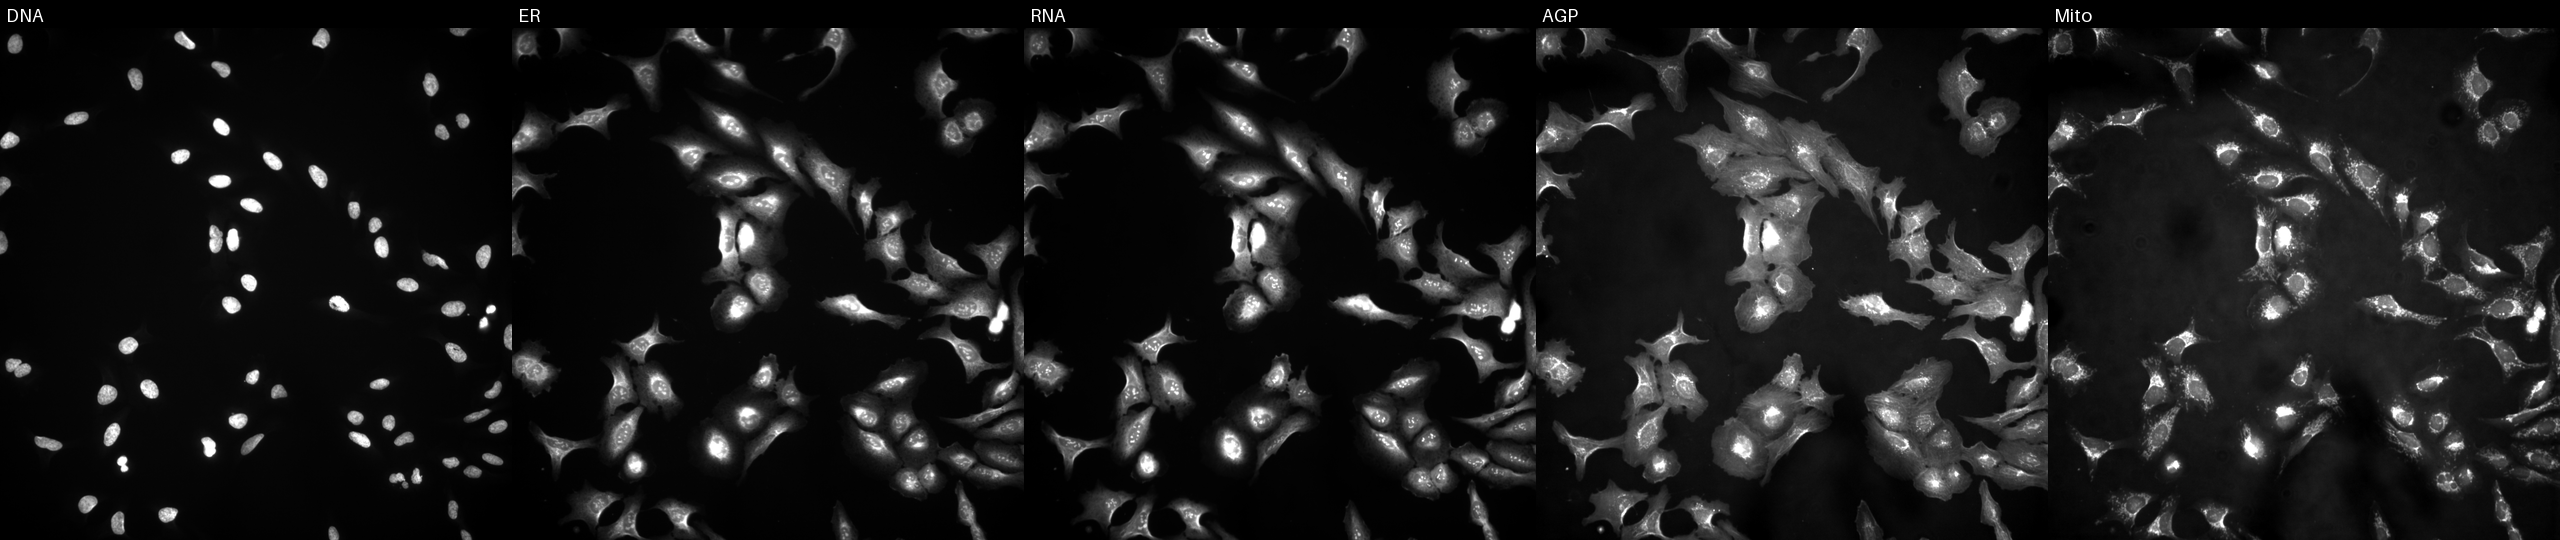
This image strip shows the five Cell Painting channels for a single field of U2OS cells transduced with an ORF construct for EBAG9. The five panels, left to right, show DNA (nuclei); ER (endoplasmic reticulum); RNA (nucleoli and cytoplasmic RNA); AGP (actin cytoskeleton, Golgi, and plasma membrane); Mito (mitochondria).